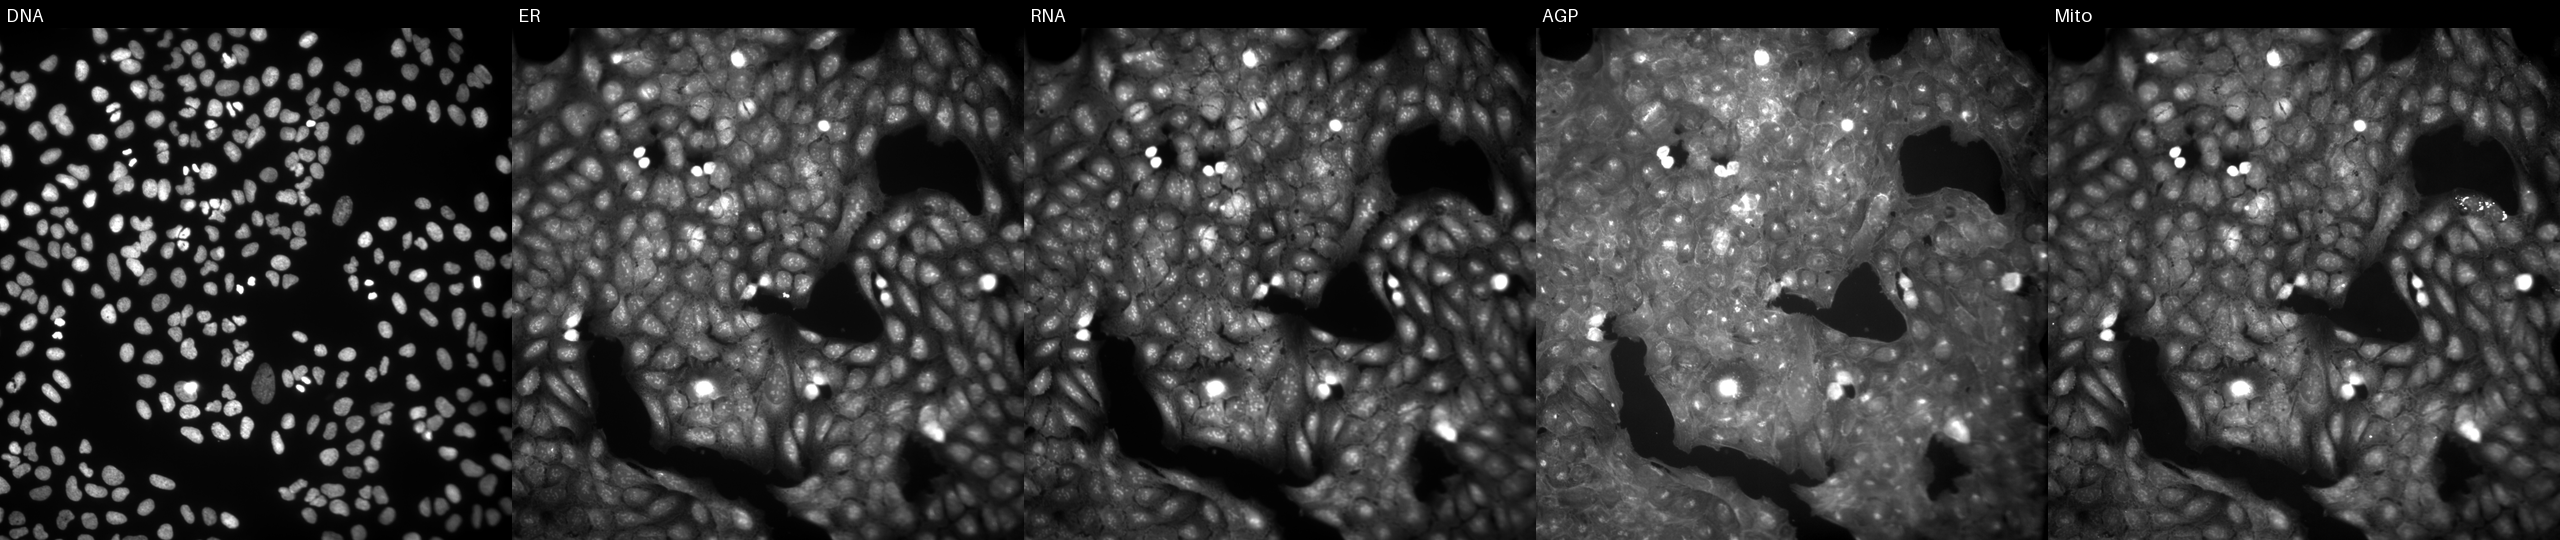
High-content fluorescence microscopy (Cell Painting). Cell line: U2OS. Perturbation: perturbed with a small-molecule compound (InChIKey QYHQHDWCPOHRKG-UHFFFAOYSA-N). From left to right: DNA (nuclei); ER (endoplasmic reticulum); RNA (nucleoli and cytoplasmic RNA); AGP (actin cytoskeleton, Golgi, and plasma membrane); Mito (mitochondria).